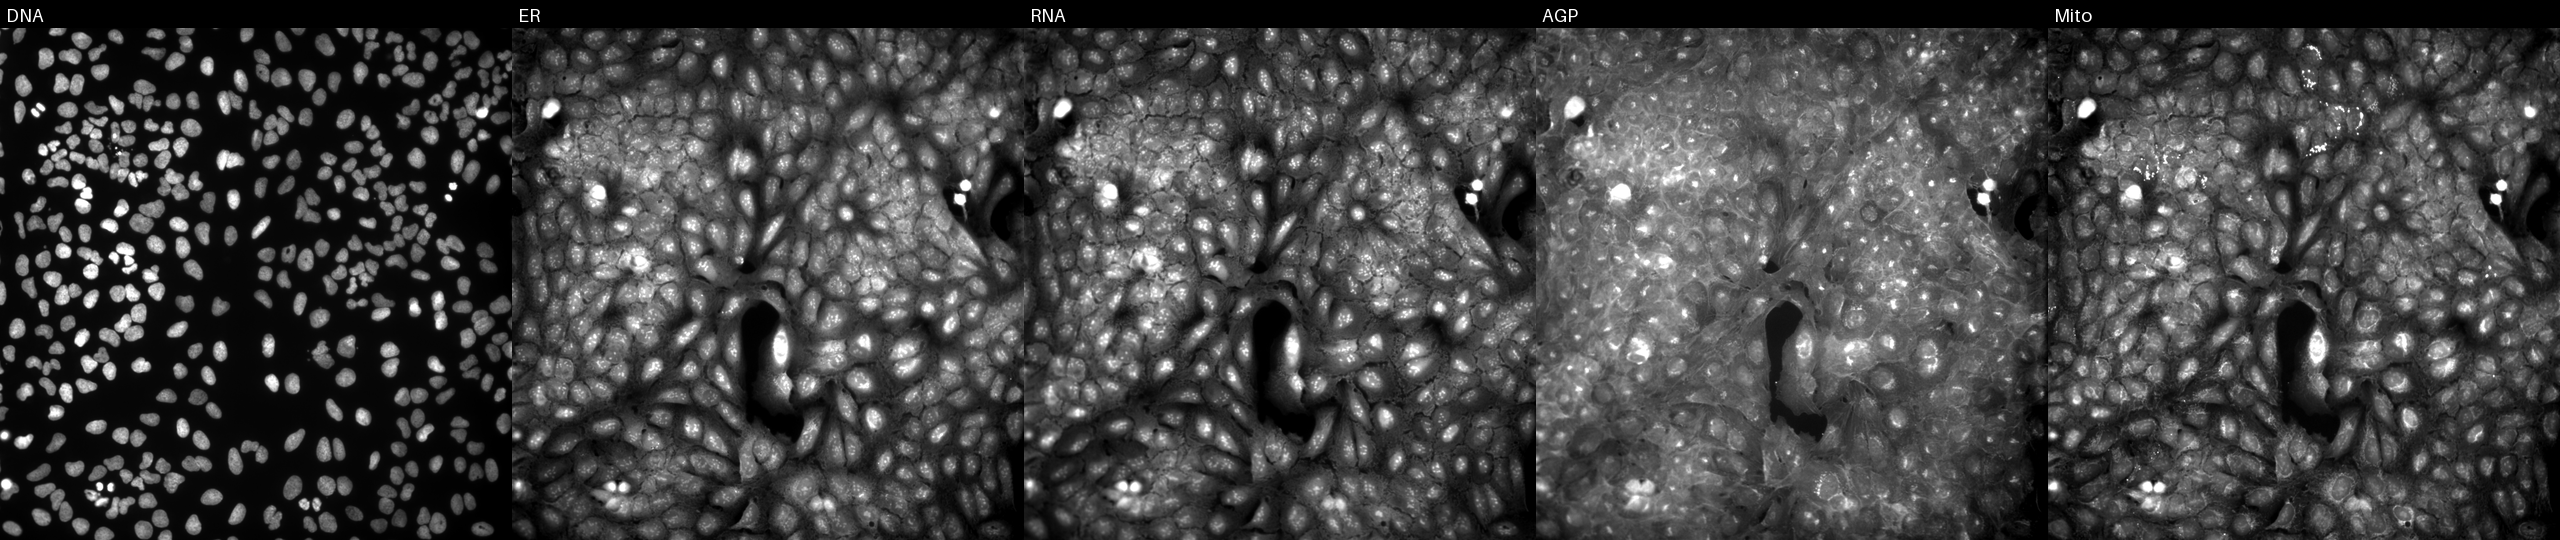
U2OS cells, Cell Painting assay, exposed to a small-molecule compound (InChIKey IOZLFEFPJZYFFY-UHFFFAOYSA-N). Channels (left→right): DNA, ER, RNA, AGP, and Mito. Each panel is percentile-stretched 16-bit fluorescence. Source 9, plate GR00003382, well R21.